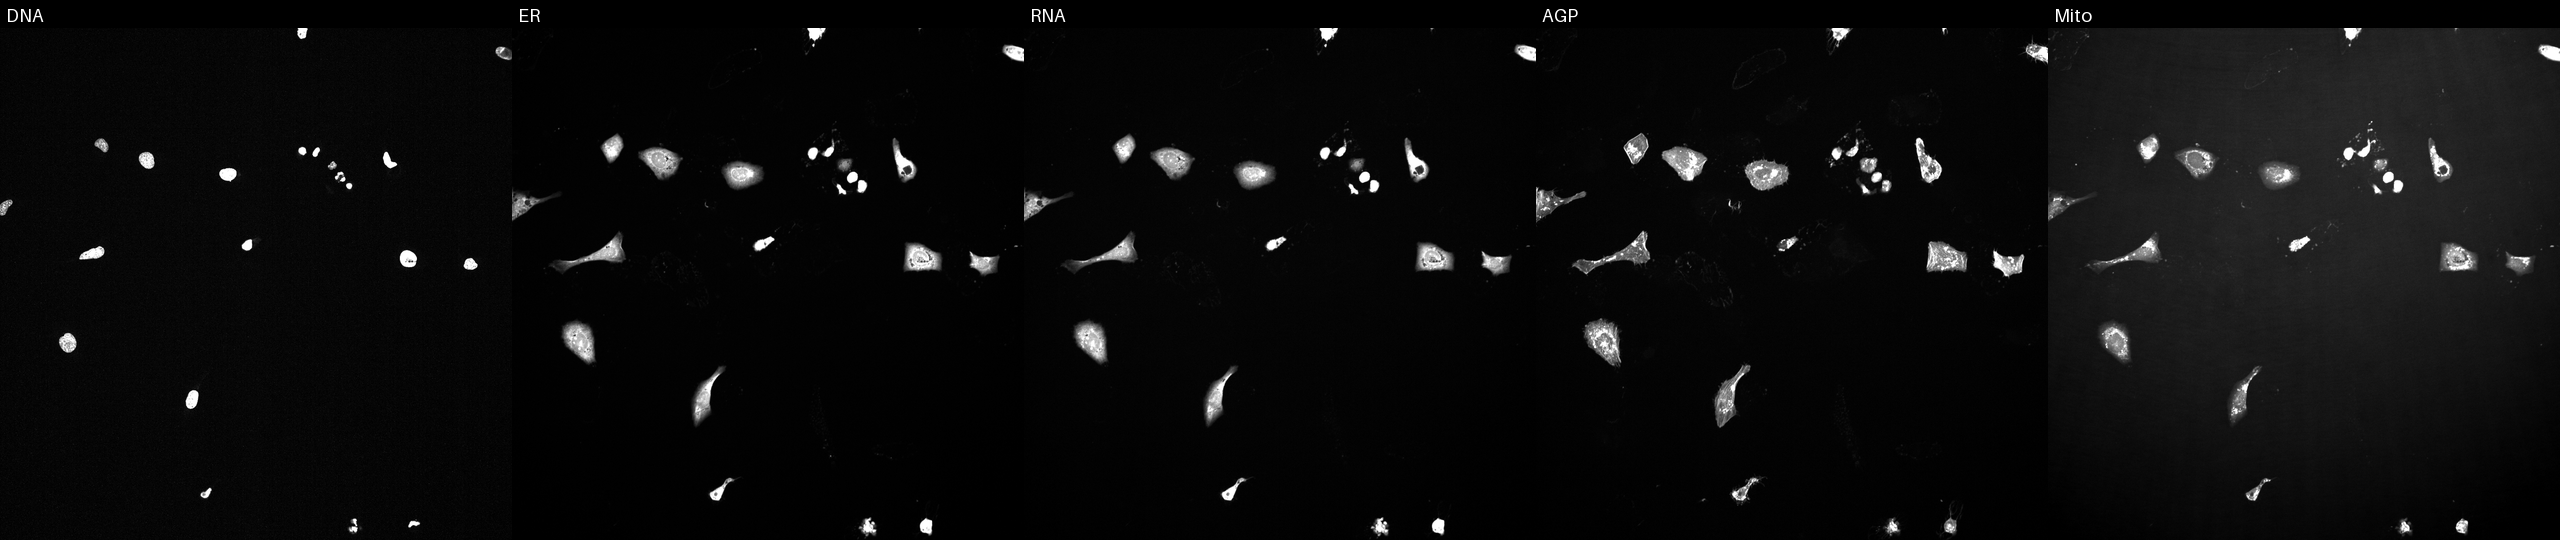
Five-channel Cell Painting image of U2OS cells perturbed with a small-molecule compound [SMILES: Cc1ccc(C(=O)Nc2ccc(CN3CCN(C)CC3)c(C(F)(F)F)c2)cc1C#Cc1cnc2cccnn12]. The five panels, left to right, show DNA (nuclei); ER (endoplasmic reticulum); RNA (nucleoli and cytoplasmic RNA); AGP (actin cytoskeleton, Golgi, and plasma membrane); Mito (mitochondria).